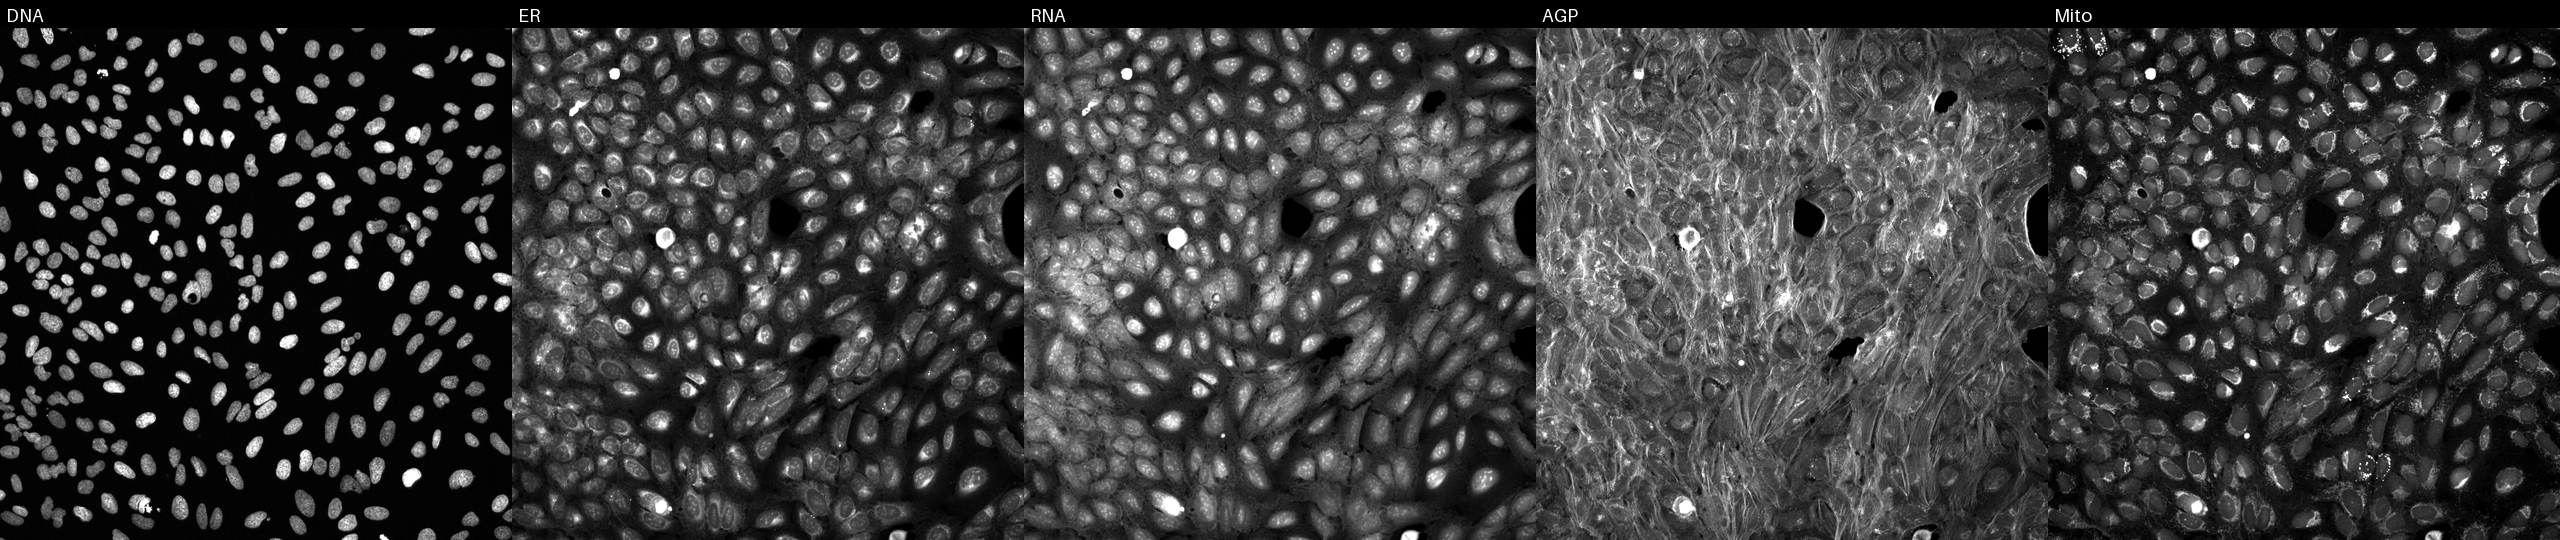
Five-channel Cell Painting image of U2OS cells perturbed with a small-molecule compound (InChIKey XSDQTOBWRPYKKA-UHFFFAOYSA-N) (JUMP id JCP2022_105696). The five panels, left to right, show DNA, ER, RNA, AGP, and Mito.